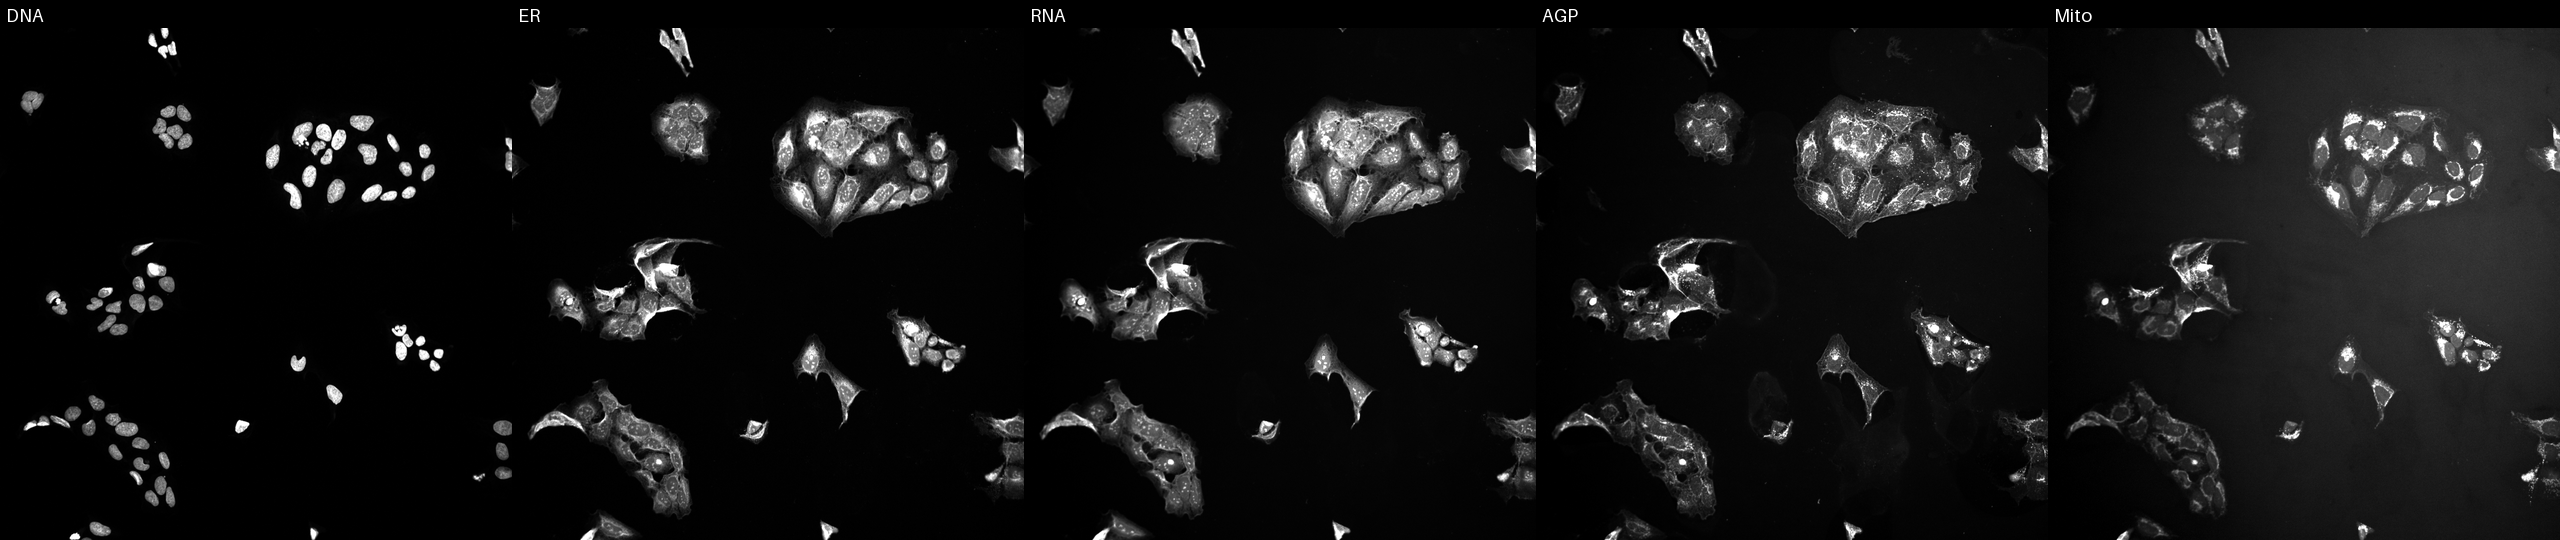
This image strip shows the five Cell Painting channels for a single field of U2OS cells exposed to a small-molecule compound (InChIKey XXJWYDDUDKYVKI-UHFFFAOYSA-N). Panels show, left to right, DNA (nuclei); ER (endoplasmic reticulum); RNA (nucleoli and cytoplasmic RNA); AGP (actin cytoskeleton, Golgi, and plasma membrane); Mito (mitochondria).